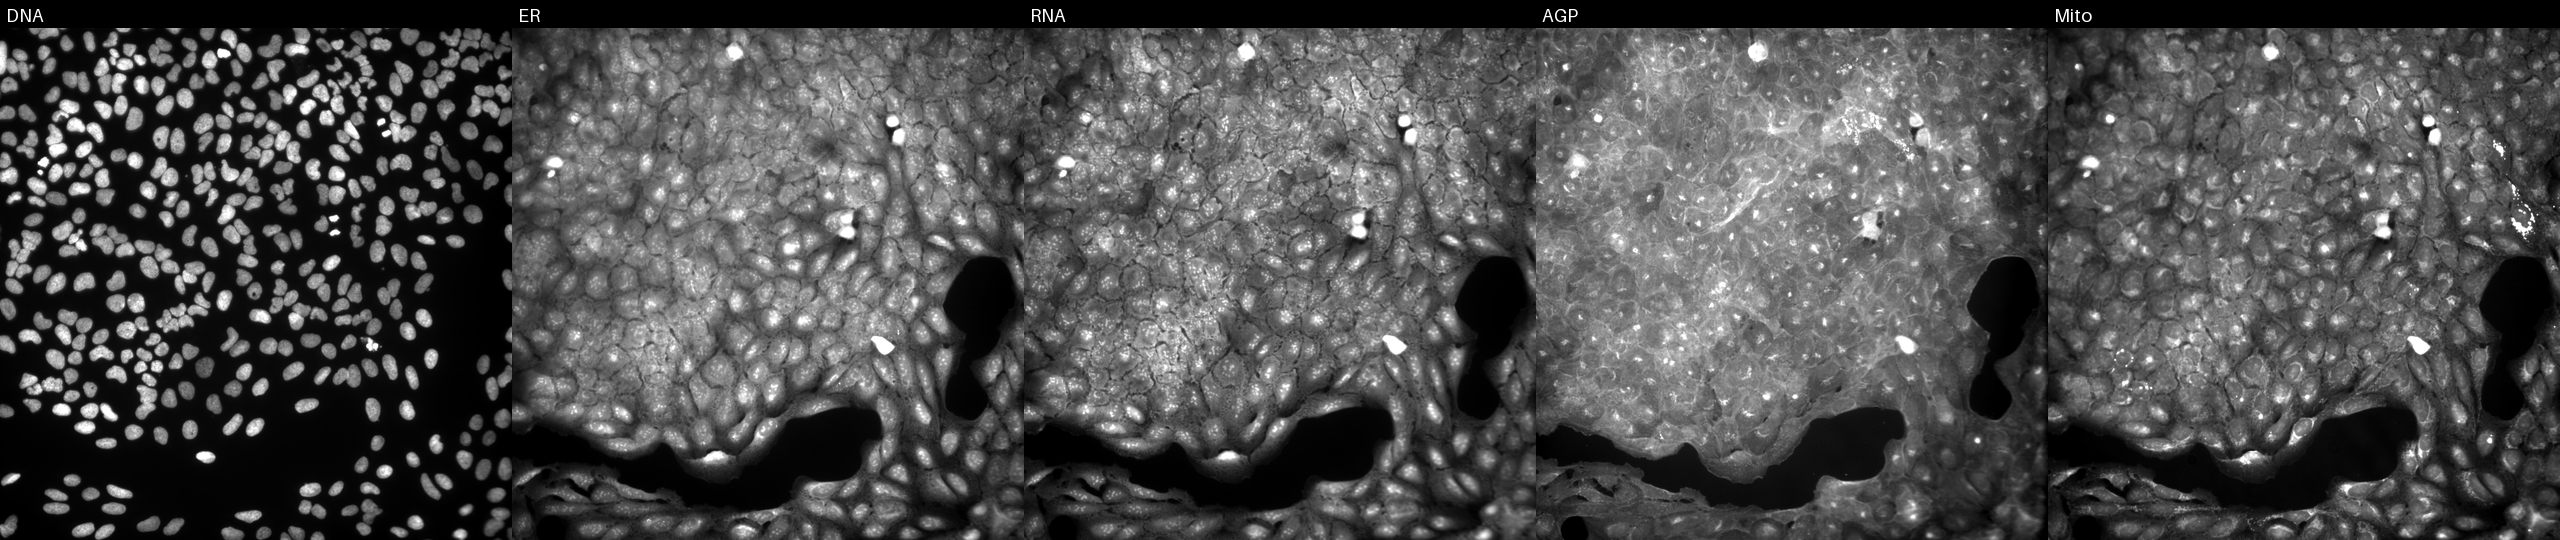
This image strip shows the five Cell Painting channels for a single field of U2OS cells treated with a small-molecule compound (JUMP id JCP2022_009850). Panels show, left to right, DNA, ER, RNA, AGP, and Mito. Source 9, plate GR00003381, well Q40.